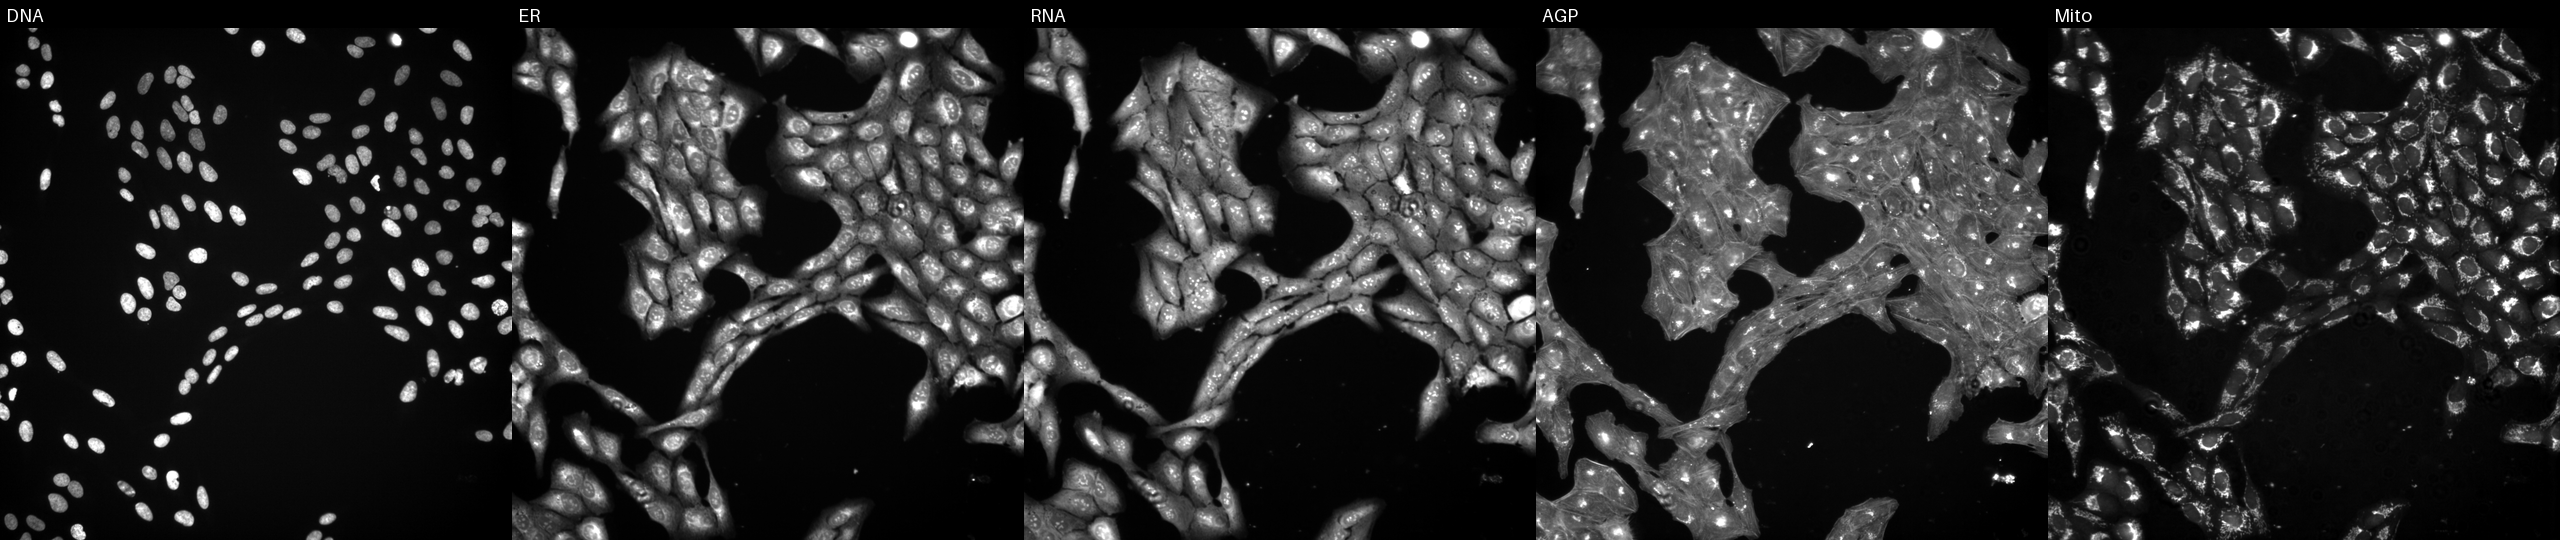
This image strip shows the five Cell Painting channels for a single field of U2OS cells exposed to a small-molecule compound (InChIKey OTSSYHNUHICULA-UHFFFAOYSA-N) (JUMP id JCP2022_066069). The five panels, left to right, show DNA (nuclei); ER (endoplasmic reticulum); RNA (nucleoli and cytoplasmic RNA); AGP (actin cytoskeleton, Golgi, and plasma membrane); Mito (mitochondria).